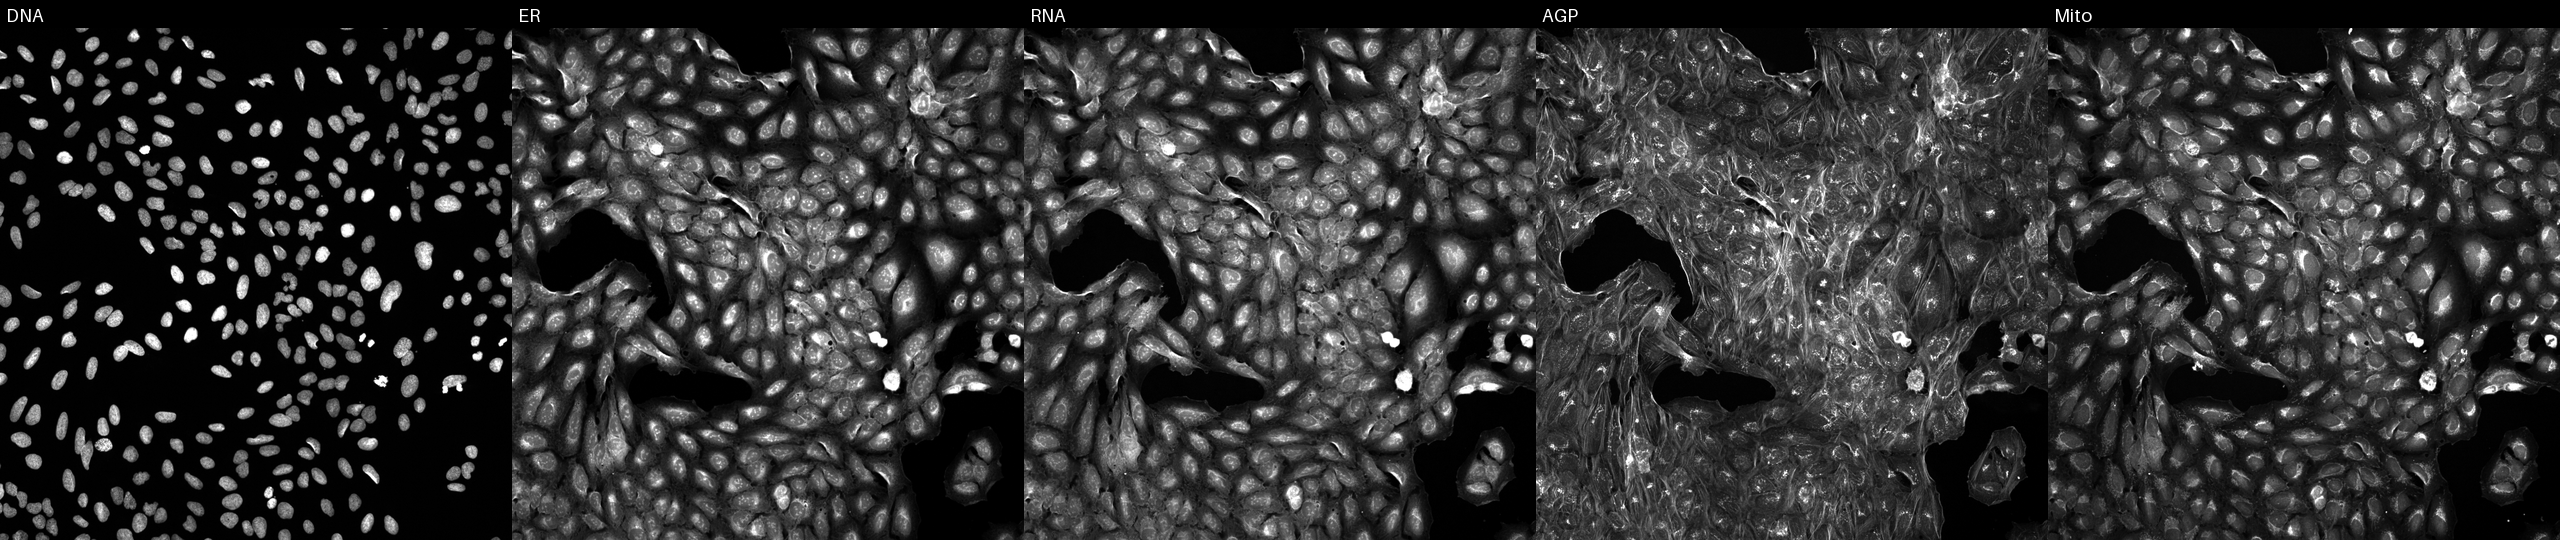
High-content fluorescence microscopy (Cell Painting). Cell line: U2OS. Perturbation: exposed to a small-molecule compound (InChIKey CJHNUDAKJNSGEL-UHFFFAOYSA-N) [SMILES: O=C(COc1cccc(N2CCCC2=O)c1)NCc1ccc(N2CCOCC2)nc1] (JUMP id JCP2022_011490). Panels show, left to right, DNA, ER, RNA, AGP, and Mito.